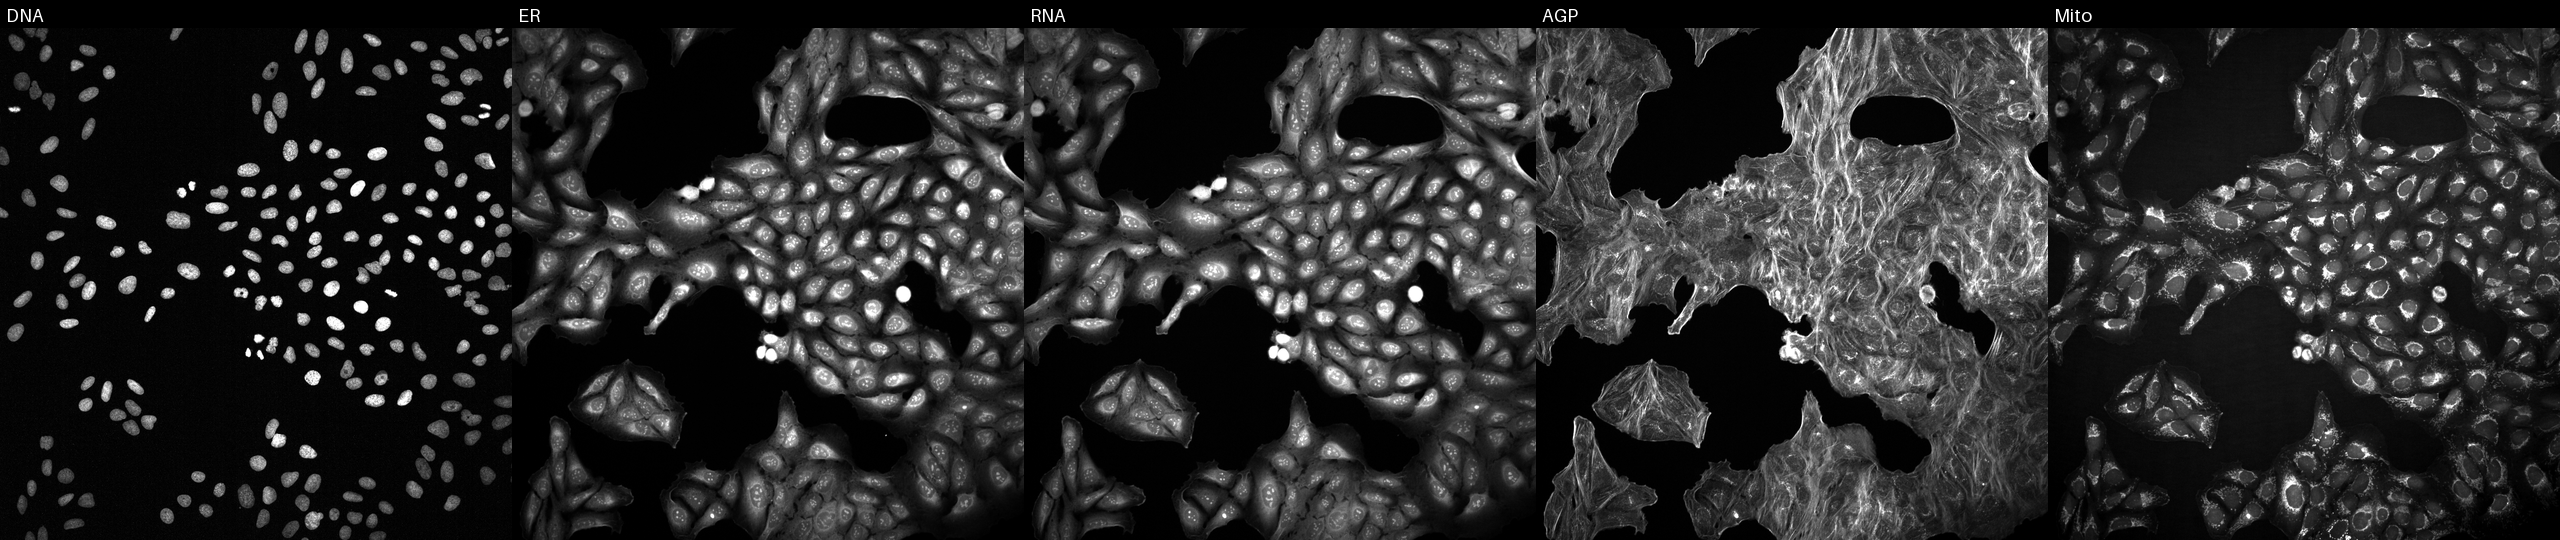
U2OS cells, Cell Painting assay, exposed to the positive-control compound aloxistatin. The five panels, left to right, show Hoechst 33342, concanavalin A, SYTO 14, phalloidin and WGA, MitoTracker. Each panel is percentile-stretched 16-bit fluorescence. Source 2, plate 1053601756, well M24.